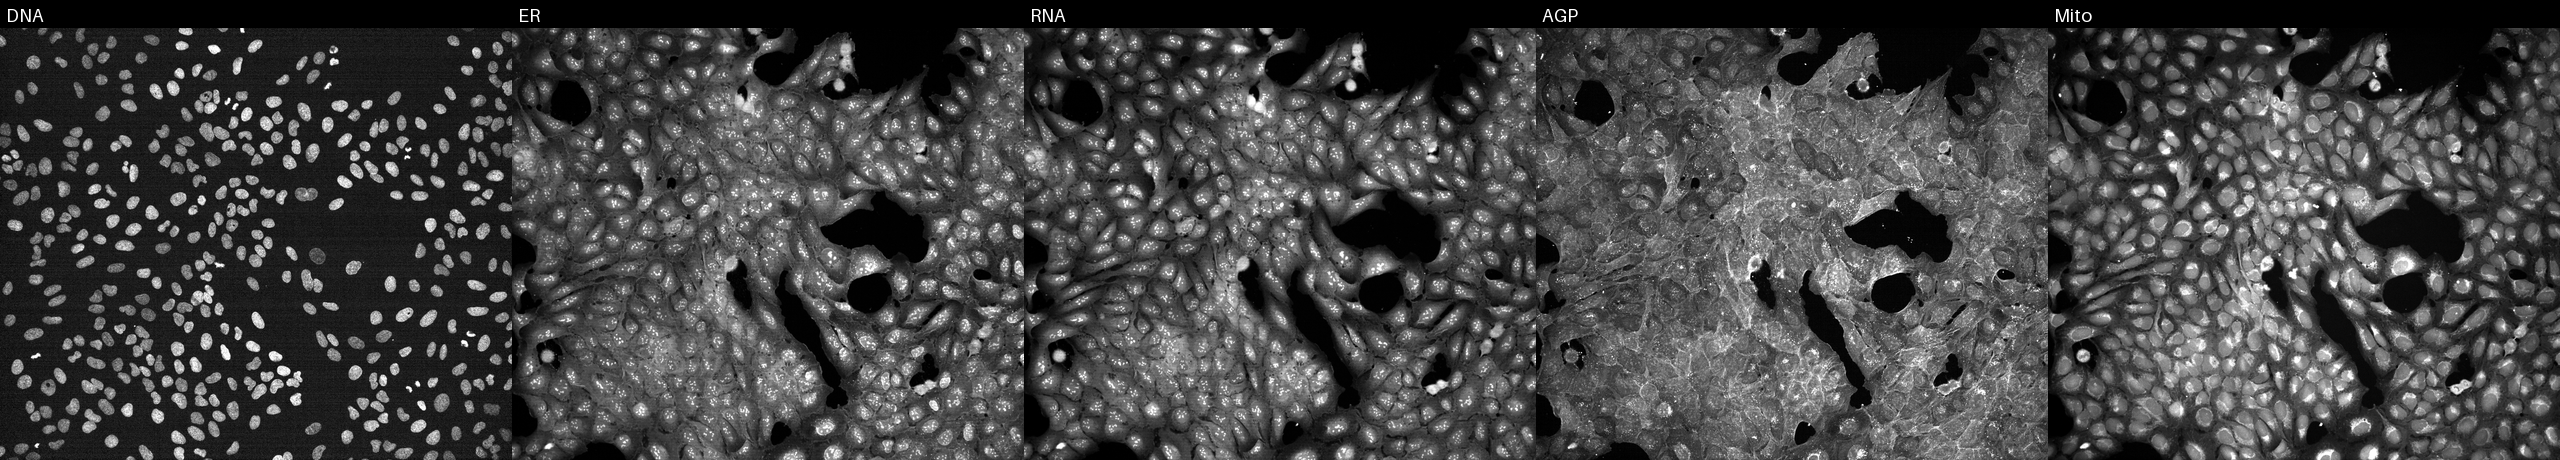
Five-channel Cell Painting image of U2OS cells exposed to DMSO alone as a negative control (JUMP id JCP2022_033924). The five panels, left to right, show DNA (nuclei); ER (endoplasmic reticulum); RNA (nucleoli and cytoplasmic RNA); AGP (actin cytoskeleton, Golgi, and plasma membrane); Mito (mitochondria). Source 7, plate CP1-SC1-25, well B12.